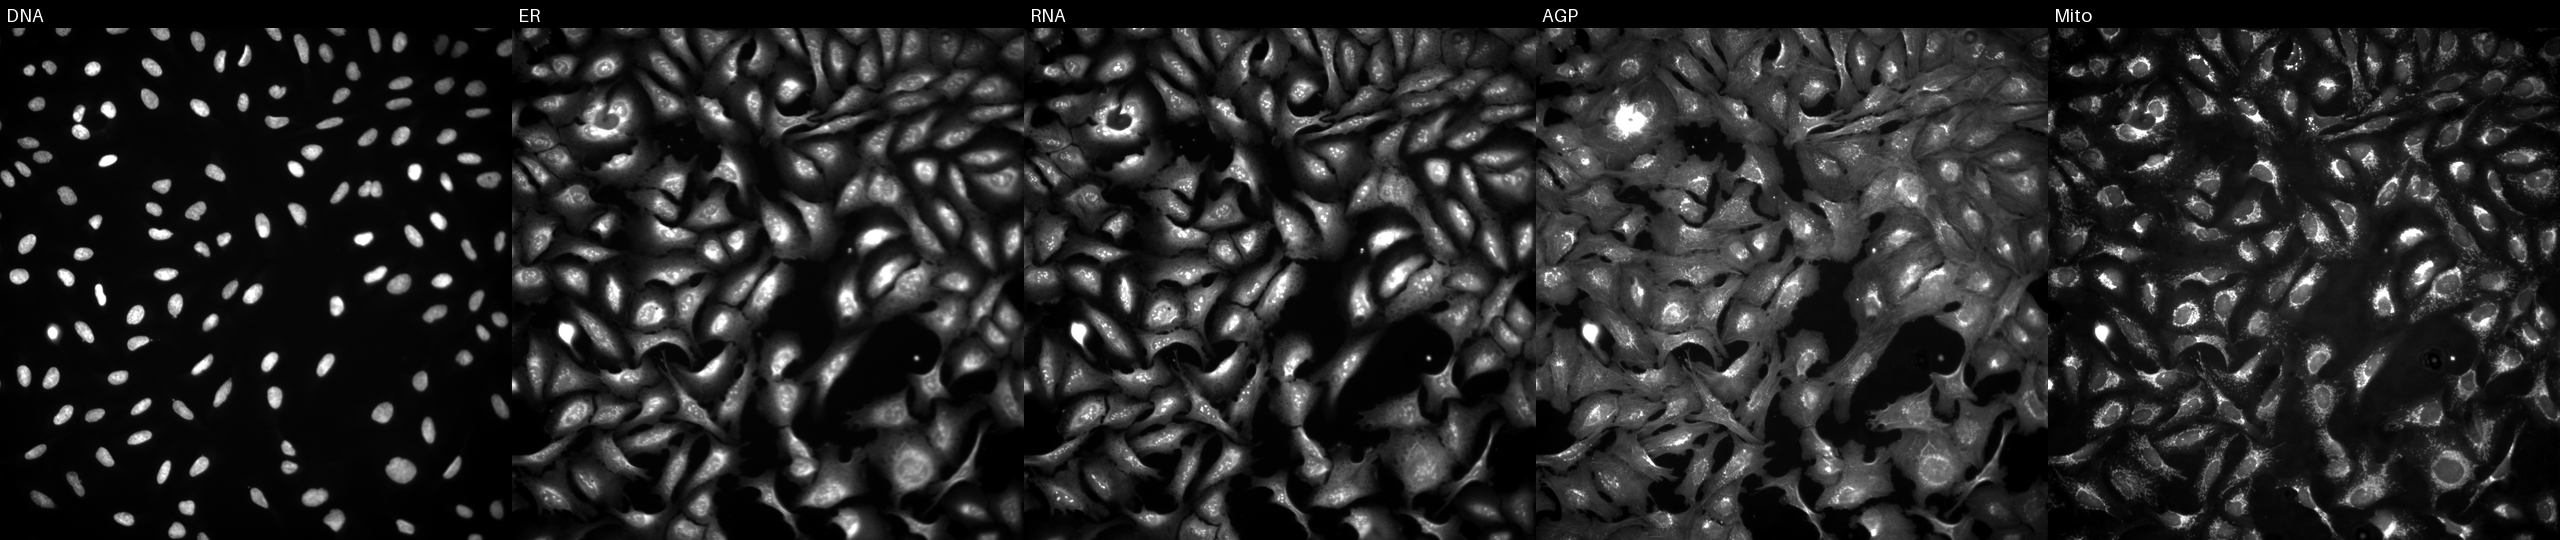
Five-channel Cell Painting image of U2OS cells transduced with an ORF construct for SLC2A5 (JUMP id JCP2022_901441). The five panels, left to right, show DNA (nuclei); ER (endoplasmic reticulum); RNA (nucleoli and cytoplasmic RNA); AGP (actin cytoskeleton, Golgi, and plasma membrane); Mito (mitochondria).